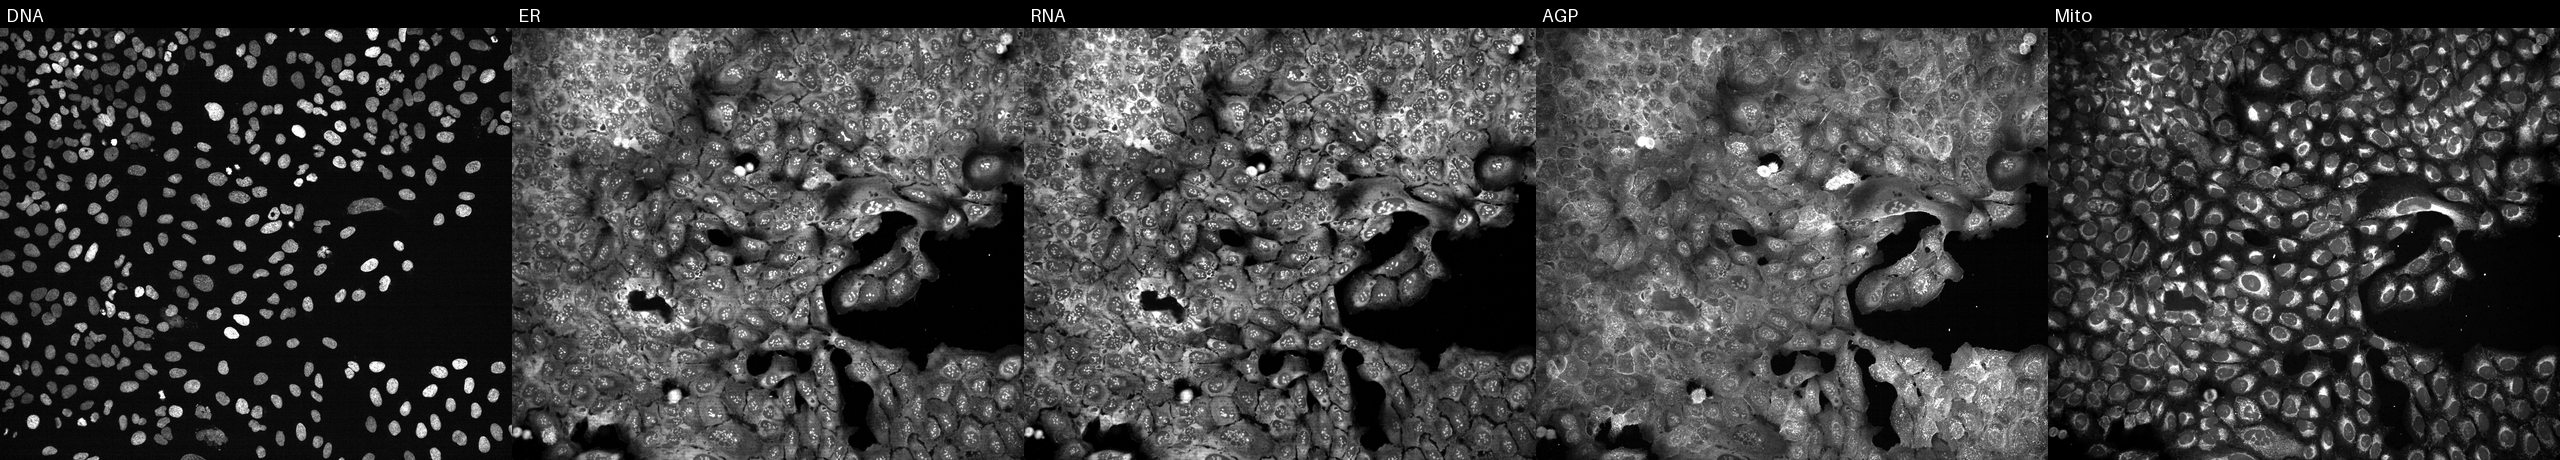
High-content fluorescence microscopy (Cell Painting). Cell line: U2OS. Perturbation: following CRISPR knockout of IDS (JUMP id JCP2022_803329). The five panels, left to right, show Hoechst 33342, concanavalin A, SYTO 14, phalloidin and WGA, MitoTracker.